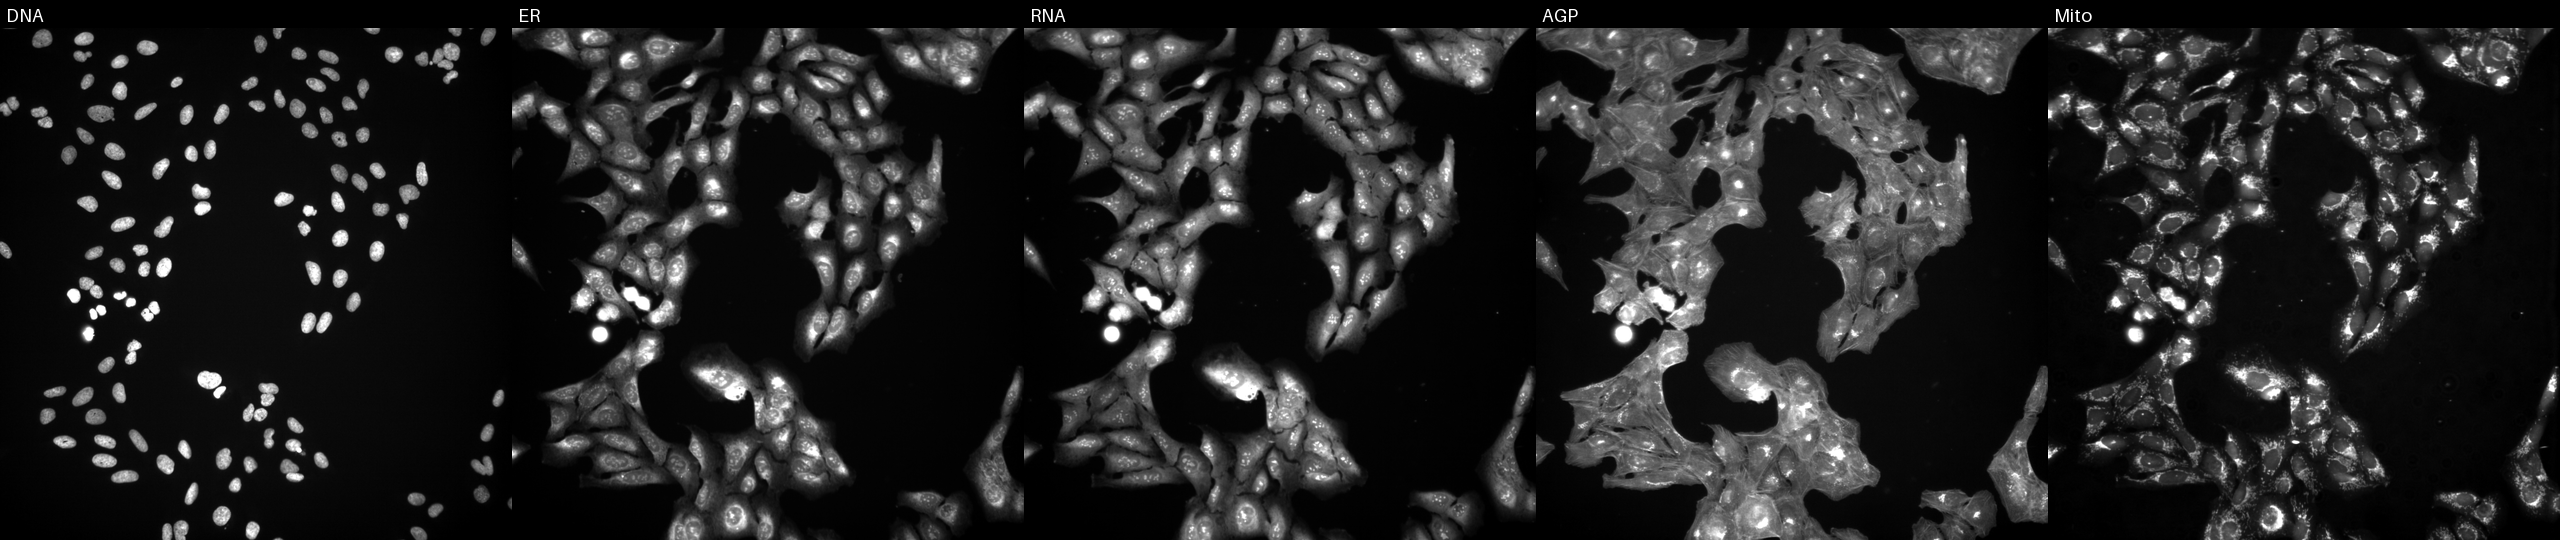
JUMP Cell Painting — COMPOUND plate. U2OS cells treated with a small-molecule compound (InChIKey TVQLKFZOPOUFFX-UHFFFAOYSA-N) (JUMP id JCP2022_087026). The five panels, left to right, show DNA, ER, RNA, AGP, and Mito. Source 3, plate BR5867b3, well B12.